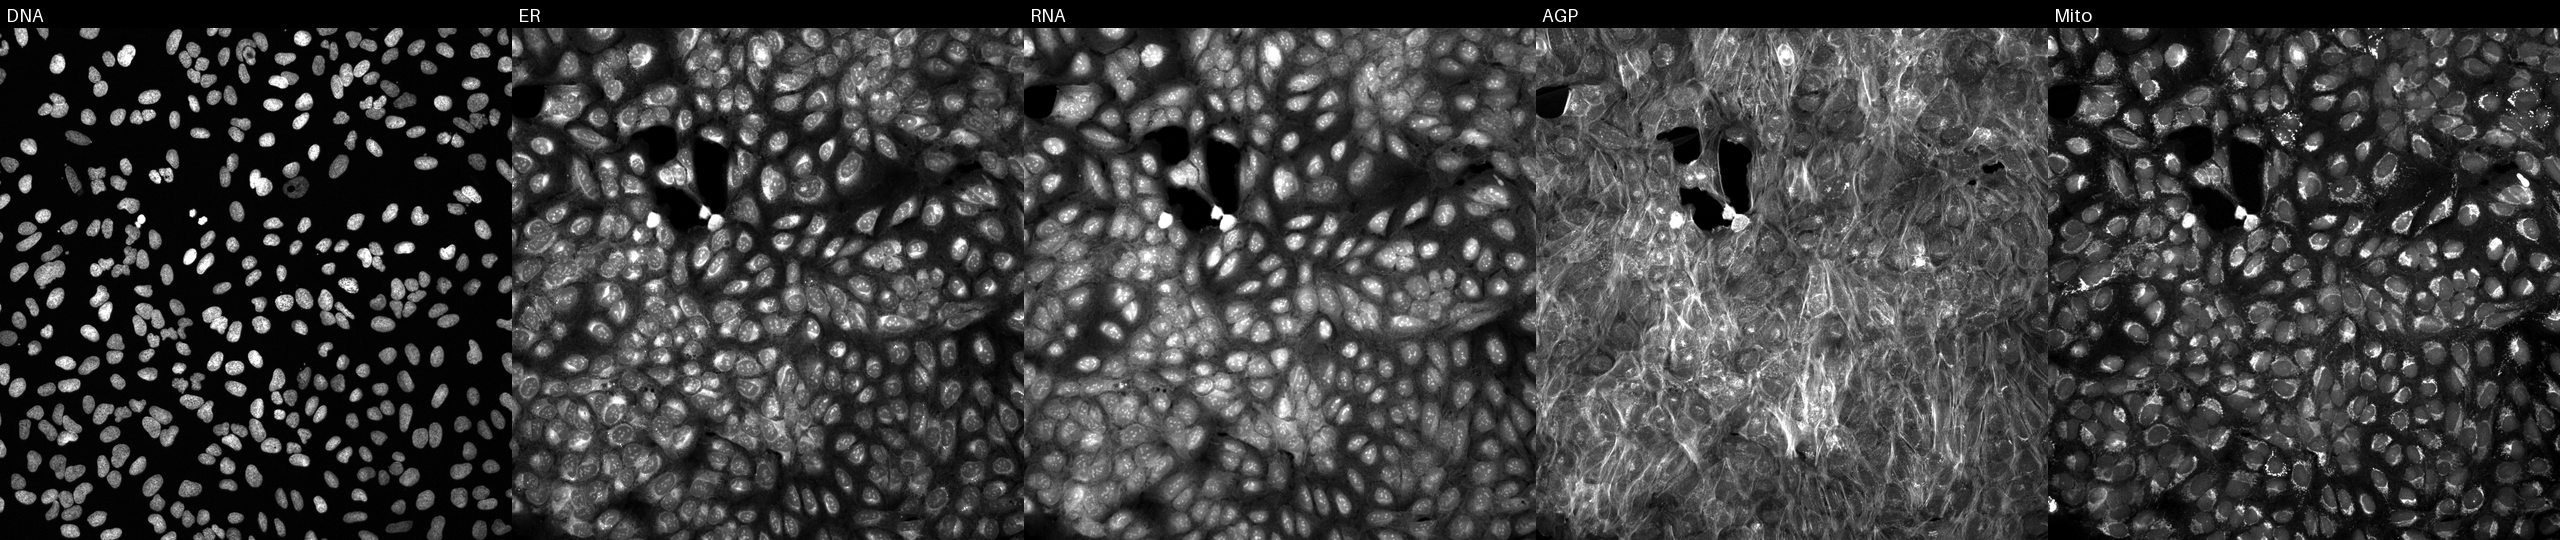
U2OS cells, Cell Painting assay, treated with DMSO vehicle only (negative control) (JUMP id JCP2022_033924). From left to right: DNA (nuclei); ER (endoplasmic reticulum); RNA (nucleoli and cytoplasmic RNA); AGP (actin cytoskeleton, Golgi, and plasma membrane); Mito (mitochondria). Each panel is percentile-stretched 16-bit fluorescence.